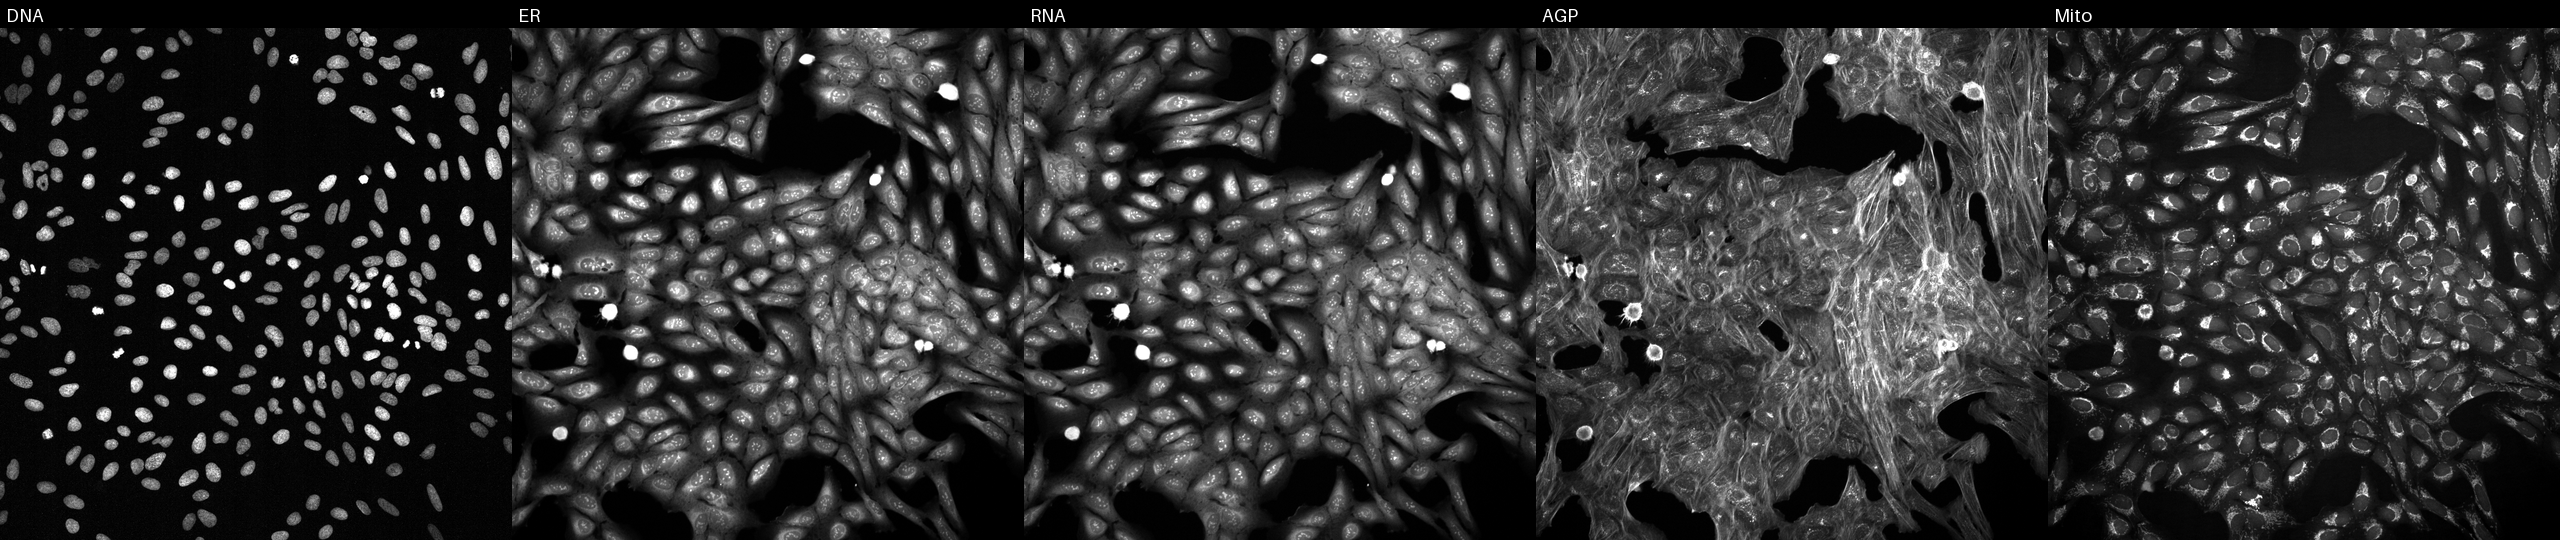
JUMP Cell Painting — TARGET2 plate. U2OS cells treated with a small-molecule compound (InChIKey JHSXDAWGLCZYSM-UHFFFAOYSA-N). From left to right: Hoechst 33342, concanavalin A, SYTO 14, phalloidin and WGA, MitoTracker. Source 2, plate 1053600674, well H10.